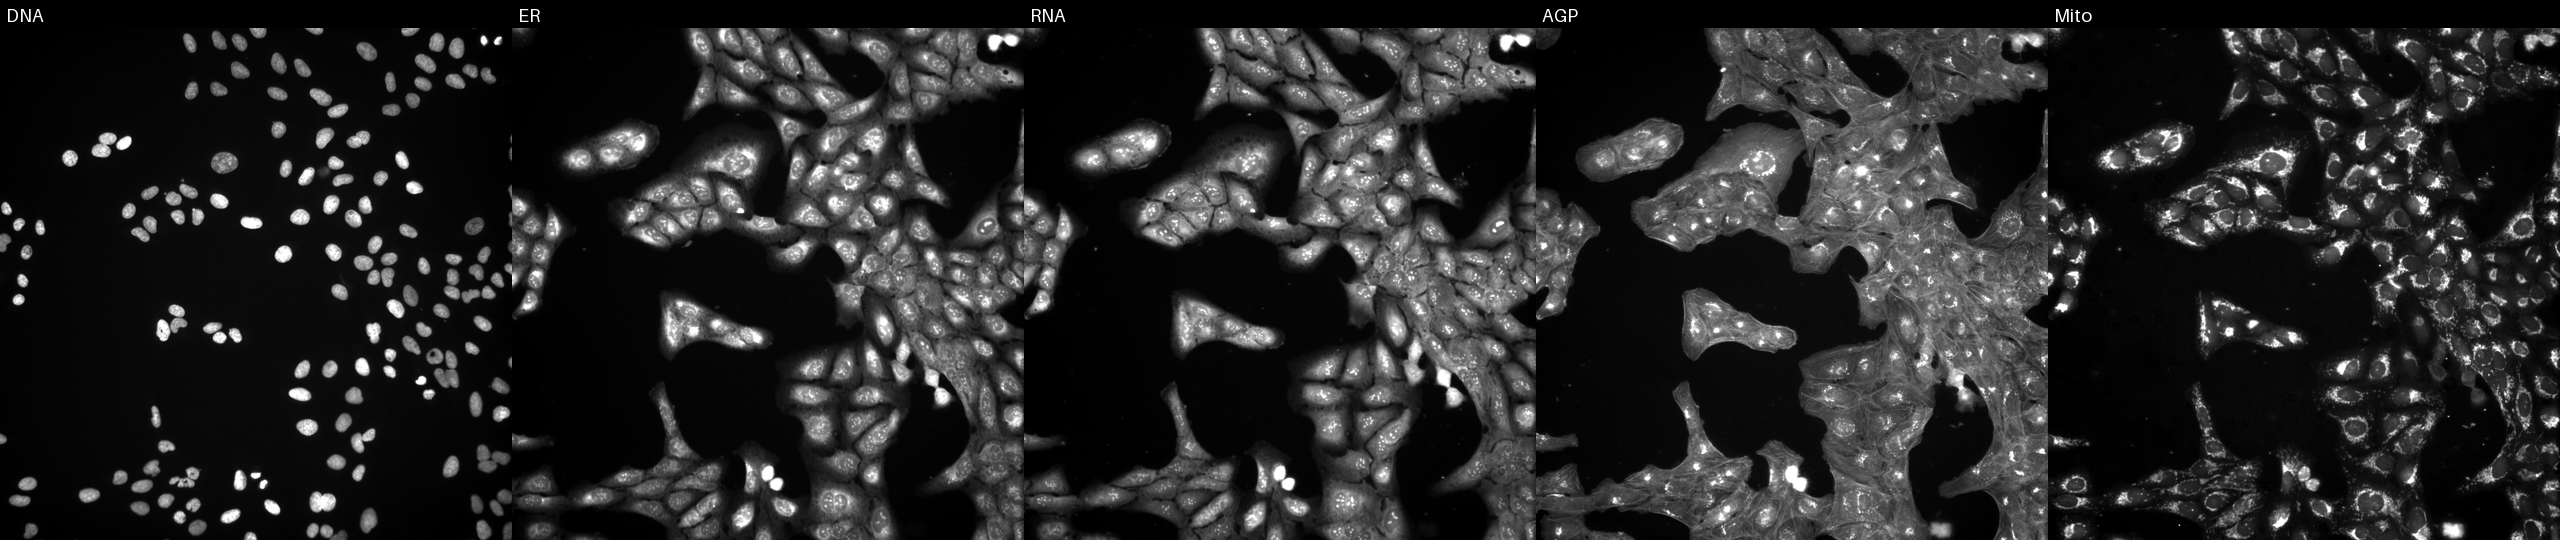
U2OS cells, Cell Painting assay, perturbed with a small-molecule compound (JUMP id JCP2022_081430). Channels (left→right): DNA (nuclei); ER (endoplasmic reticulum); RNA (nucleoli and cytoplasmic RNA); AGP (actin cytoskeleton, Golgi, and plasma membrane); Mito (mitochondria). Each panel is percentile-stretched 16-bit fluorescence. Source 3, plate JCPQC052, well G10.